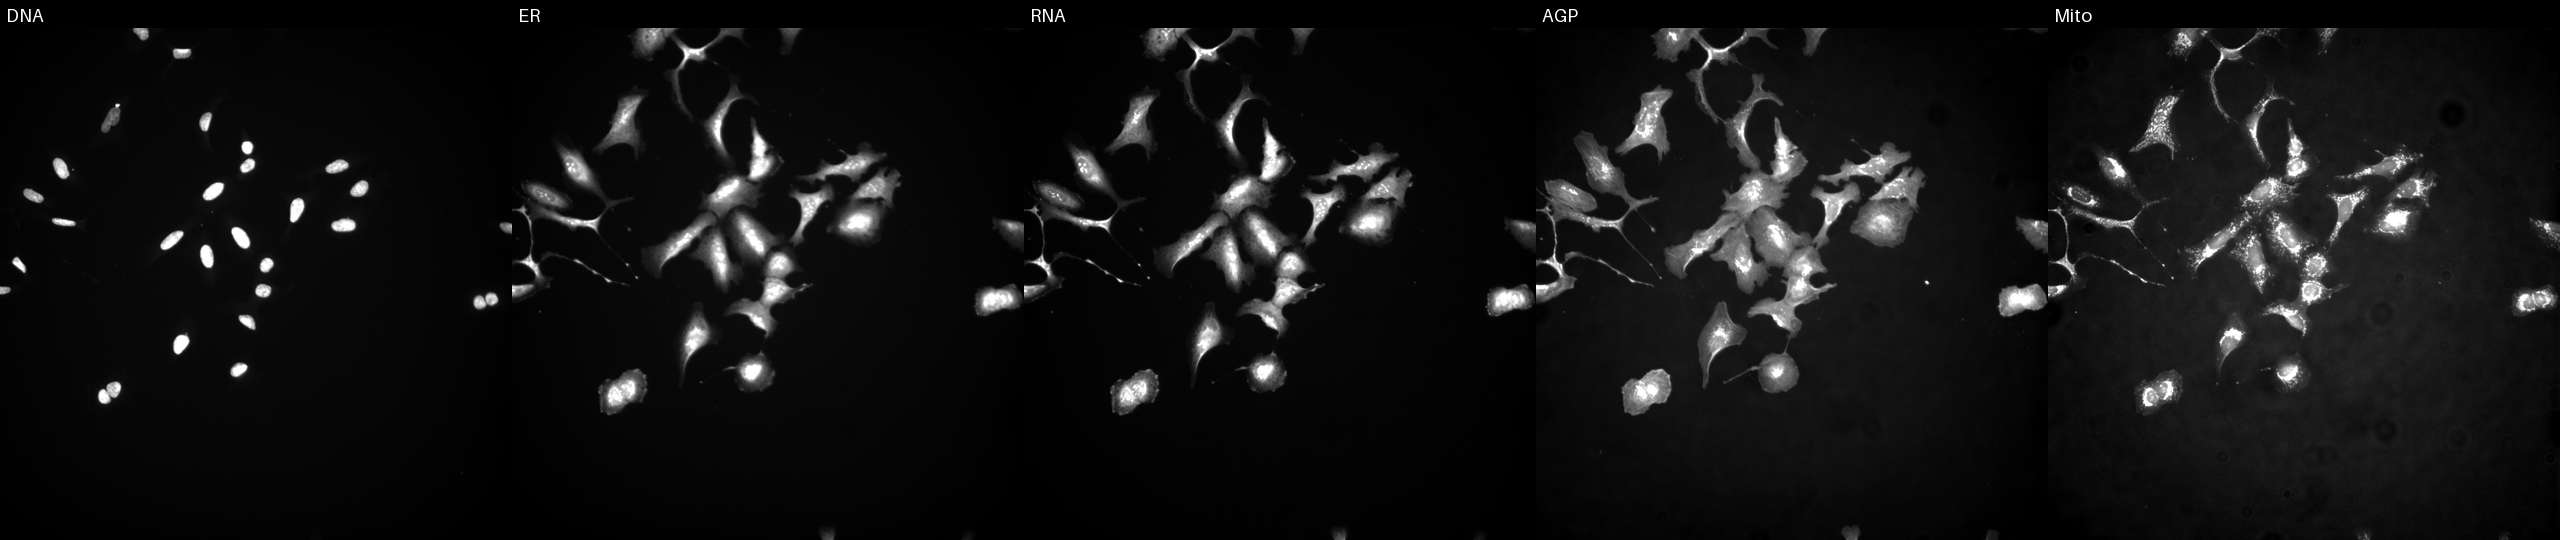
High-content fluorescence microscopy (Cell Painting). Cell line: U2OS. Perturbation: overexpressing BCL6B via ORF transduction (JUMP id JCP2022_909233). The five panels, left to right, show DNA (nuclei); ER (endoplasmic reticulum); RNA (nucleoli and cytoplasmic RNA); AGP (actin cytoskeleton, Golgi, and plasma membrane); Mito (mitochondria).